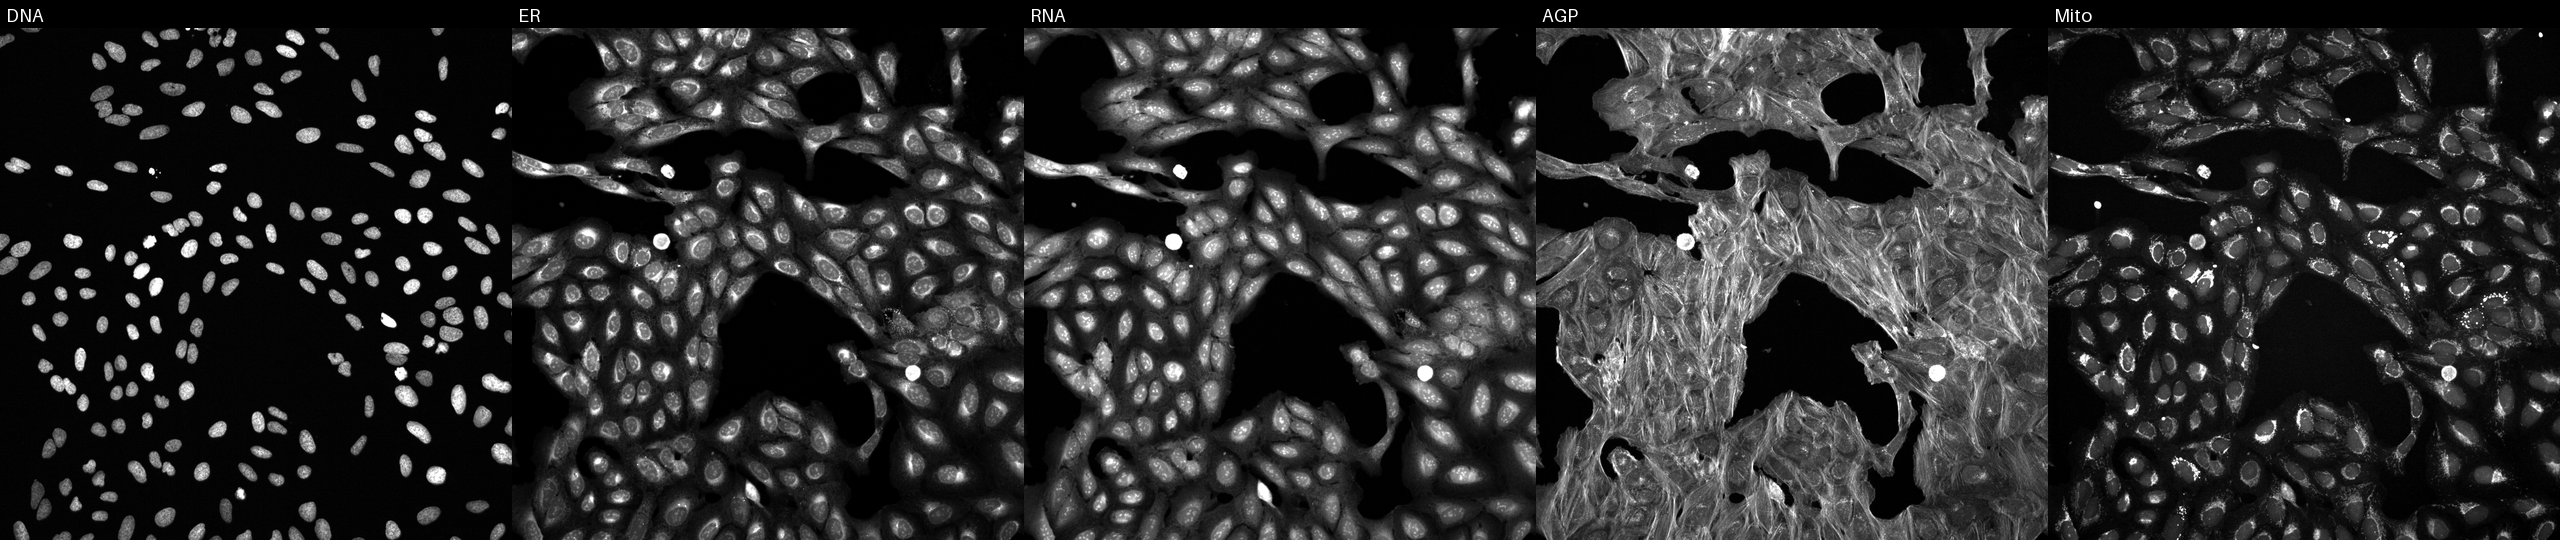
High-content fluorescence microscopy (Cell Painting). Cell line: U2OS. Perturbation: exposed to a small-molecule compound (InChIKey NDNKNUMSTIMSHQ-UHFFFAOYSA-N) (JUMP id JCP2022_058288). Panels show, left to right, Hoechst 33342, concanavalin A, SYTO 14, phalloidin and WGA, MitoTracker. Source 6, plate 110000293081, well K09.